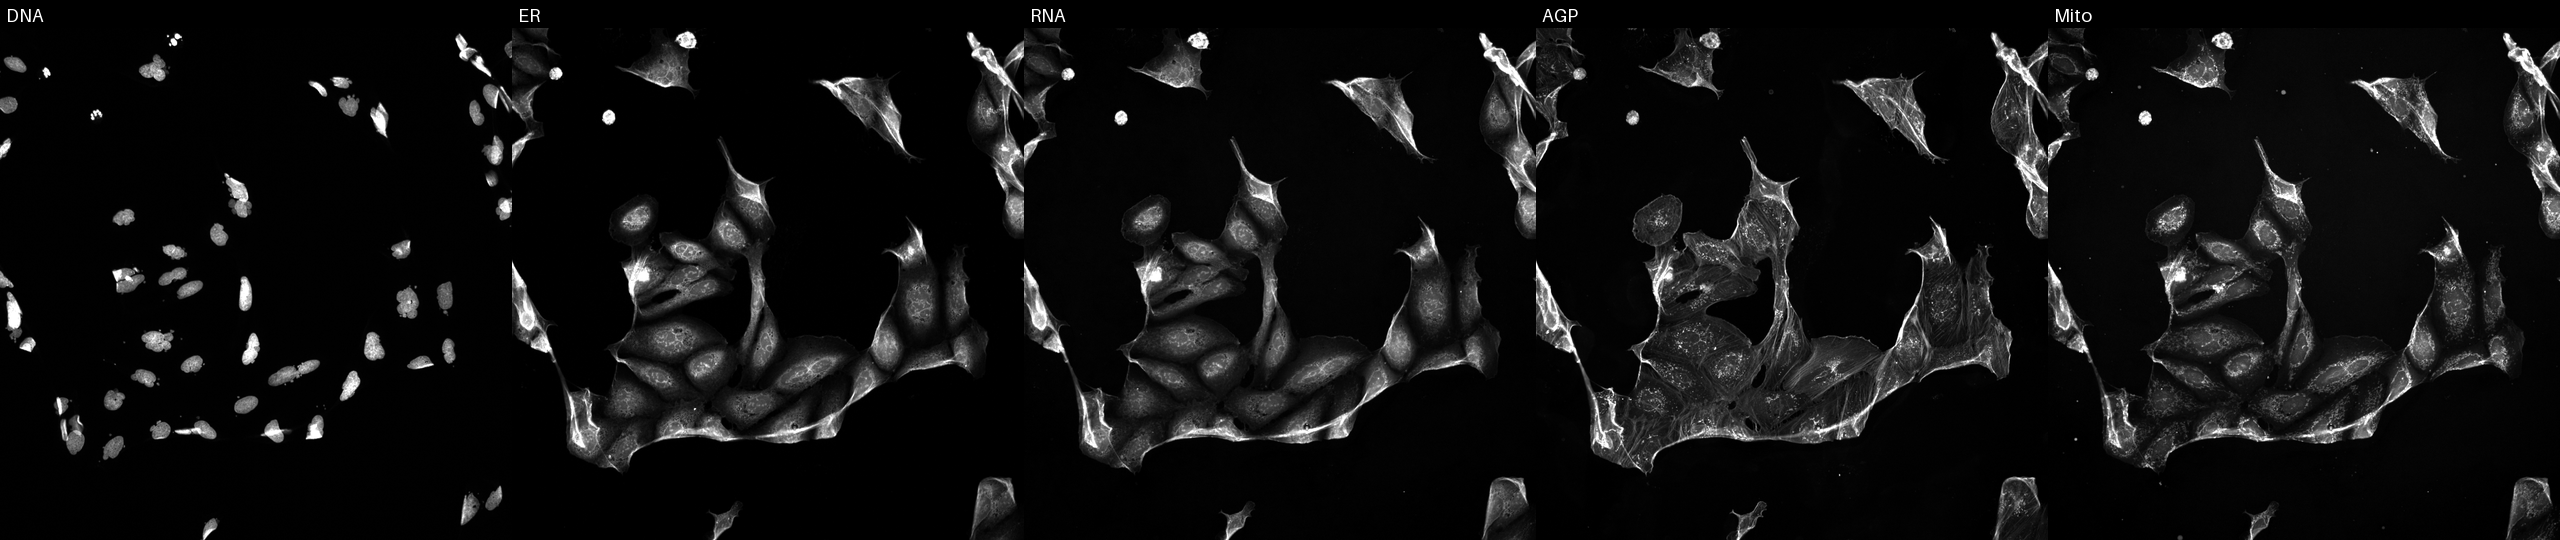
High-content fluorescence microscopy (Cell Painting). Cell line: U2OS. Perturbation: perturbed with a small-molecule compound (JUMP id JCP2022_075694). Panels show, left to right, Hoechst 33342, concanavalin A, SYTO 14, phalloidin and WGA, MitoTracker. Source 5, plate ACPJUM032, well K10.